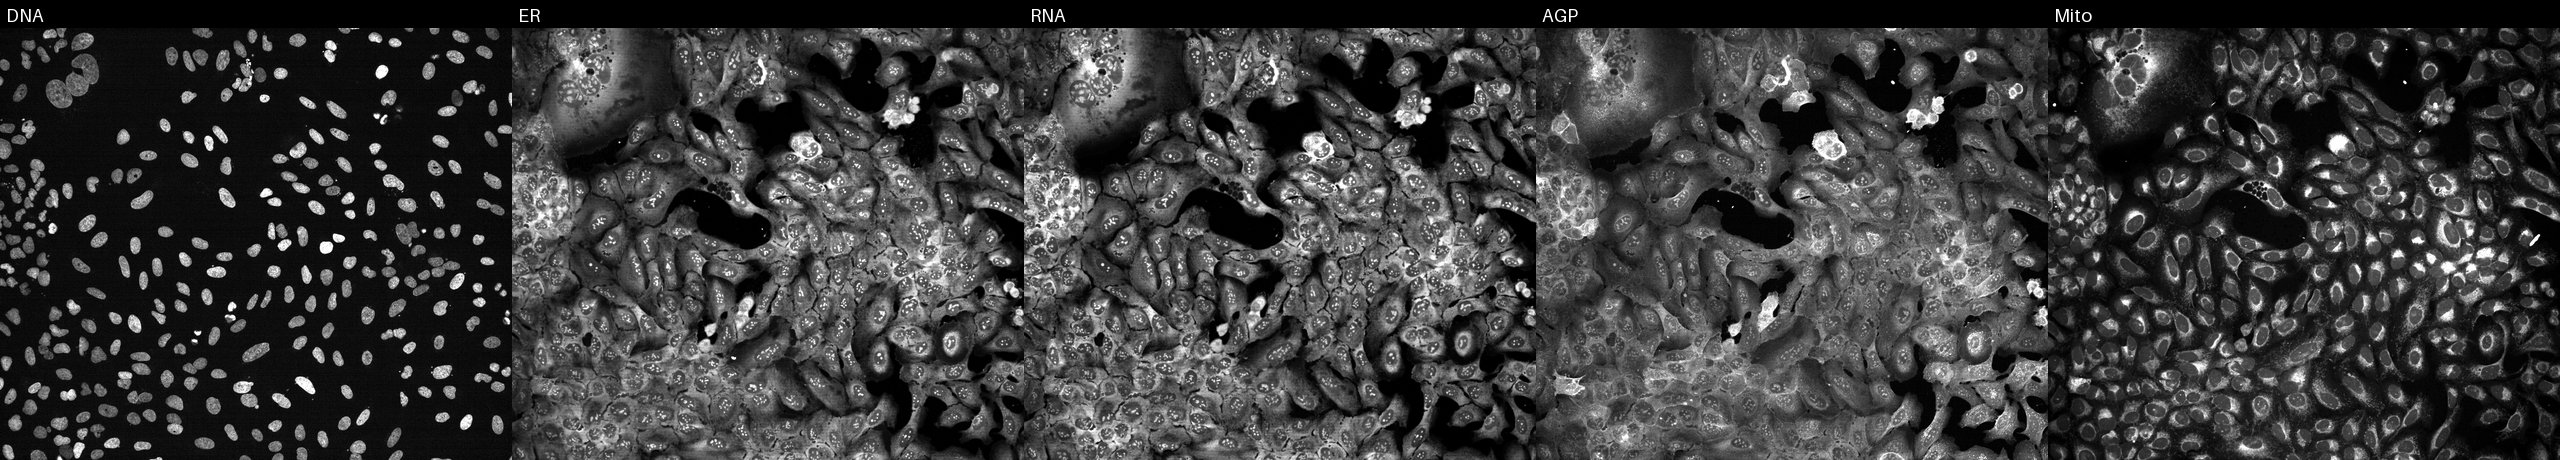
U2OS cells, Cell Painting assay, CRISPR-edited to disrupt THUMPD2 (JUMP id JCP2022_807079). The five panels, left to right, show DNA (nuclei); ER (endoplasmic reticulum); RNA (nucleoli and cytoplasmic RNA); AGP (actin cytoskeleton, Golgi, and plasma membrane); Mito (mitochondria). Each panel is percentile-stretched 16-bit fluorescence.